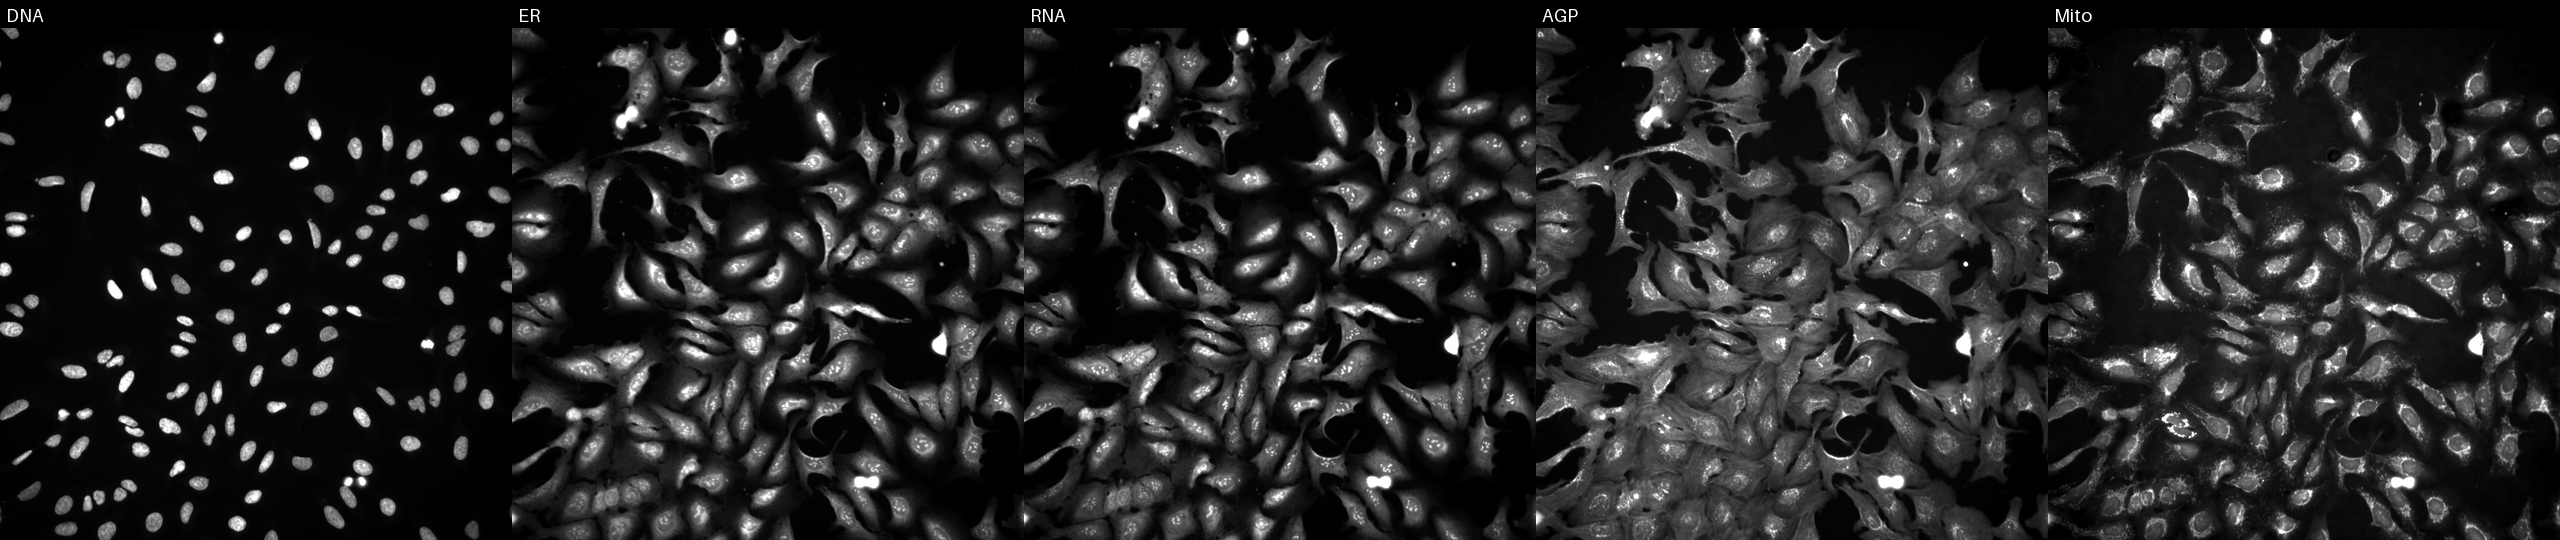
Five-channel Cell Painting image of U2OS cells with PNKP overexpressed (ORF) (JUMP id JCP2022_914011). The five panels, left to right, show Hoechst 33342, concanavalin A, SYTO 14, phalloidin and WGA, MitoTracker. Source 4, plate BR00123945, well J03.